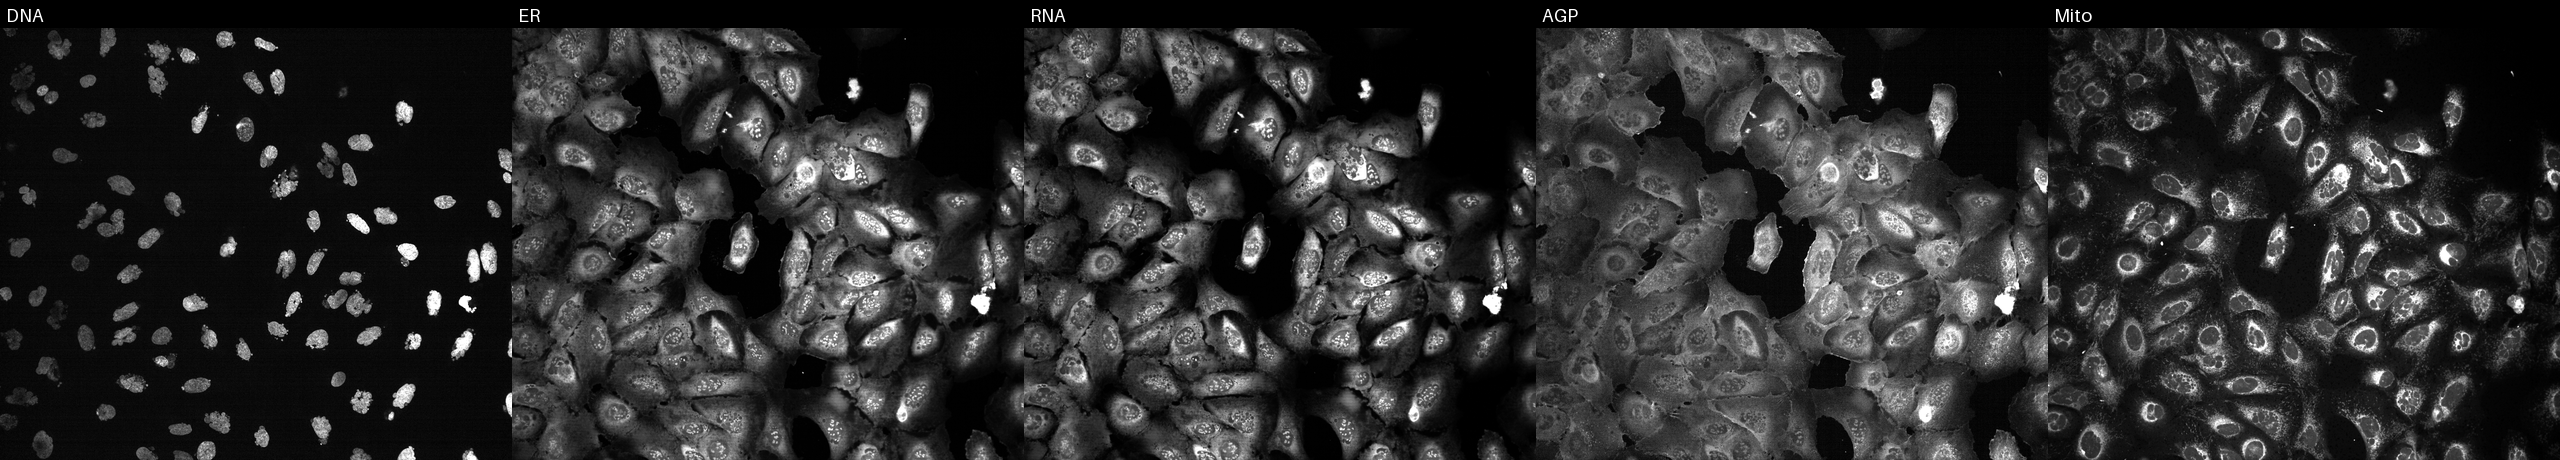
Channels (left→right): DNA, ER, RNA, AGP, and Mito. U2OS osteosarcoma cells exposed to the positive-control compound AMG900 (JUMP id JCP2022_037716). Cell Painting assay, JUMP-CP dataset. Source 13, plate CP-CC9-R3-01, well J01.